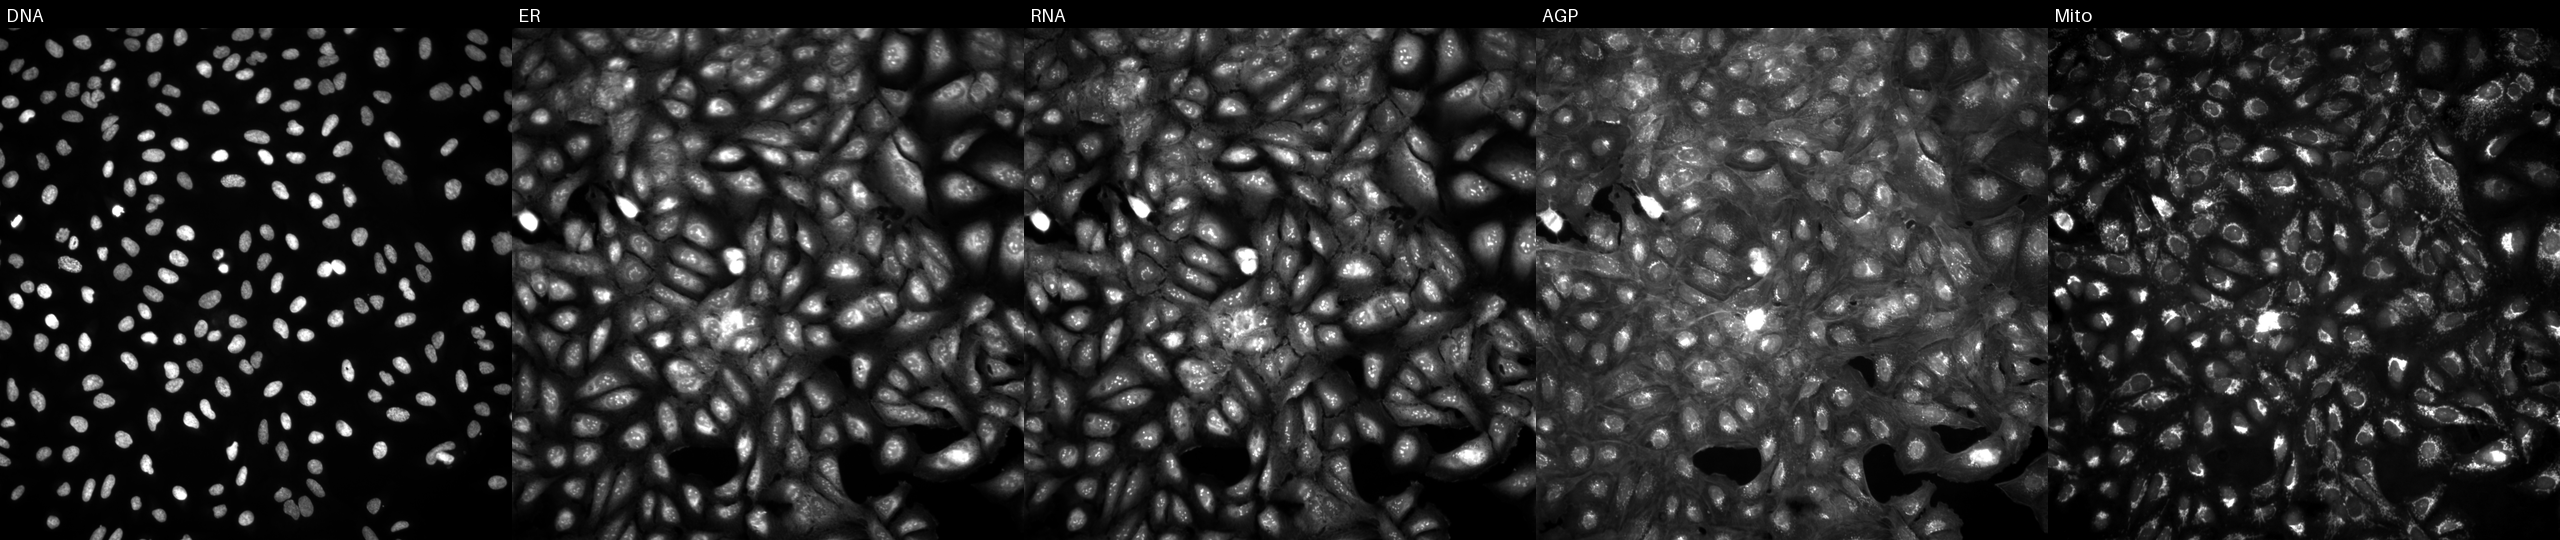
U2OS cells, Cell Painting assay, in an empty control well (no perturbation). Channels (left→right): DNA (nuclei); ER (endoplasmic reticulum); RNA (nucleoli and cytoplasmic RNA); AGP (actin cytoskeleton, Golgi, and plasma membrane); Mito (mitochondria). Each panel is percentile-stretched 16-bit fluorescence. Source 4, plate BR00124793, well B01.